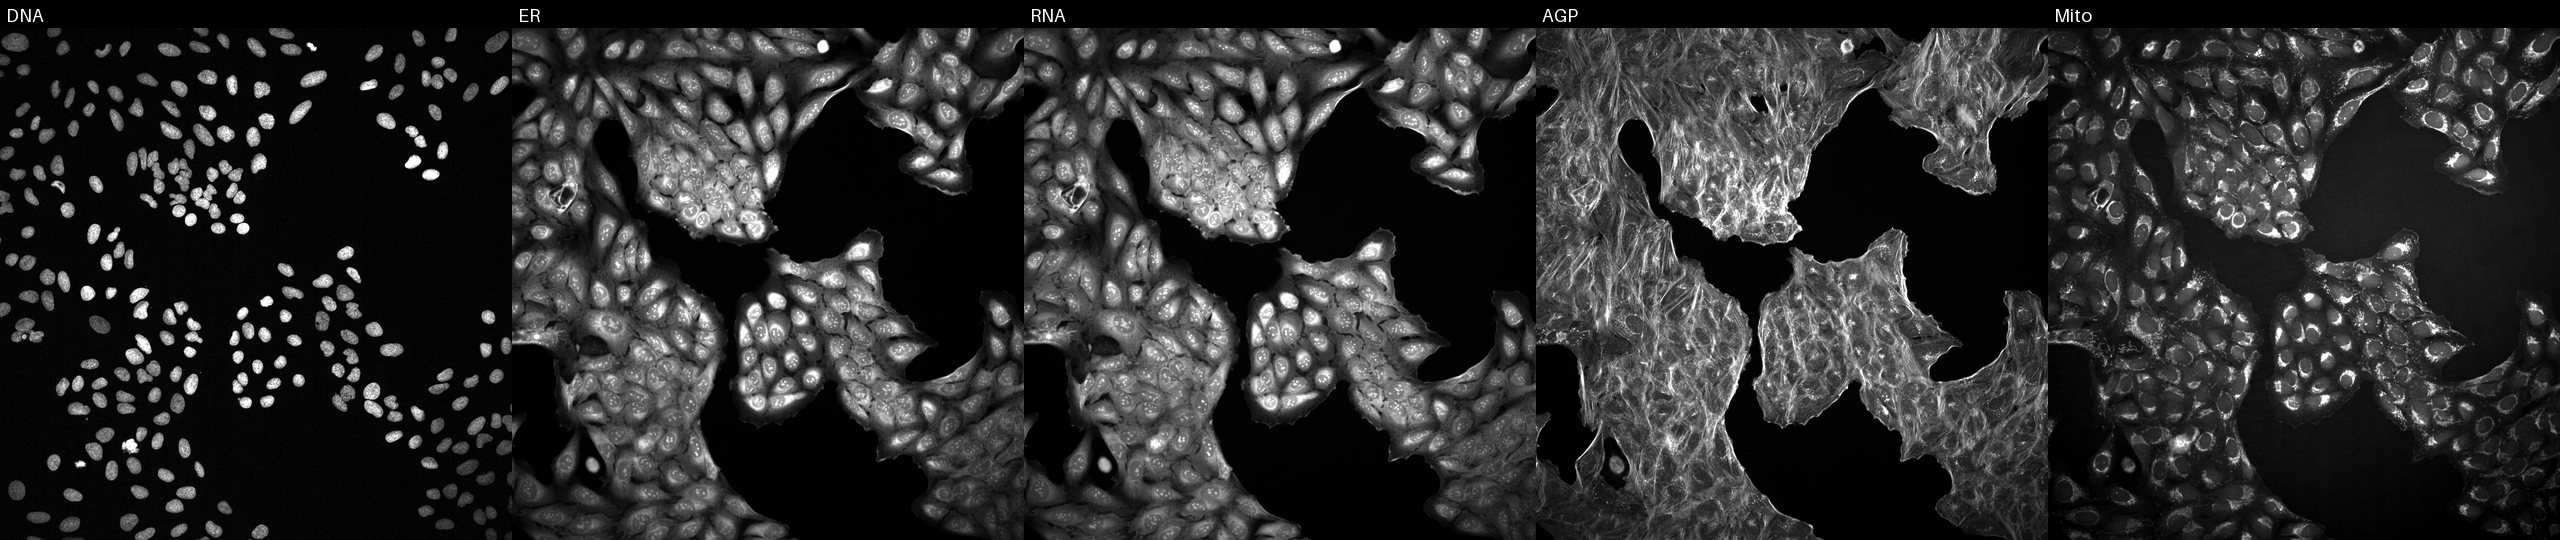
Five-channel Cell Painting image of U2OS cells perturbed with a small-molecule compound (InChIKey YGFAJXKIPURJCP-UHFFFAOYSA-N) (JUMP id JCP2022_108238). From left to right: DNA, ER, RNA, AGP, and Mito.